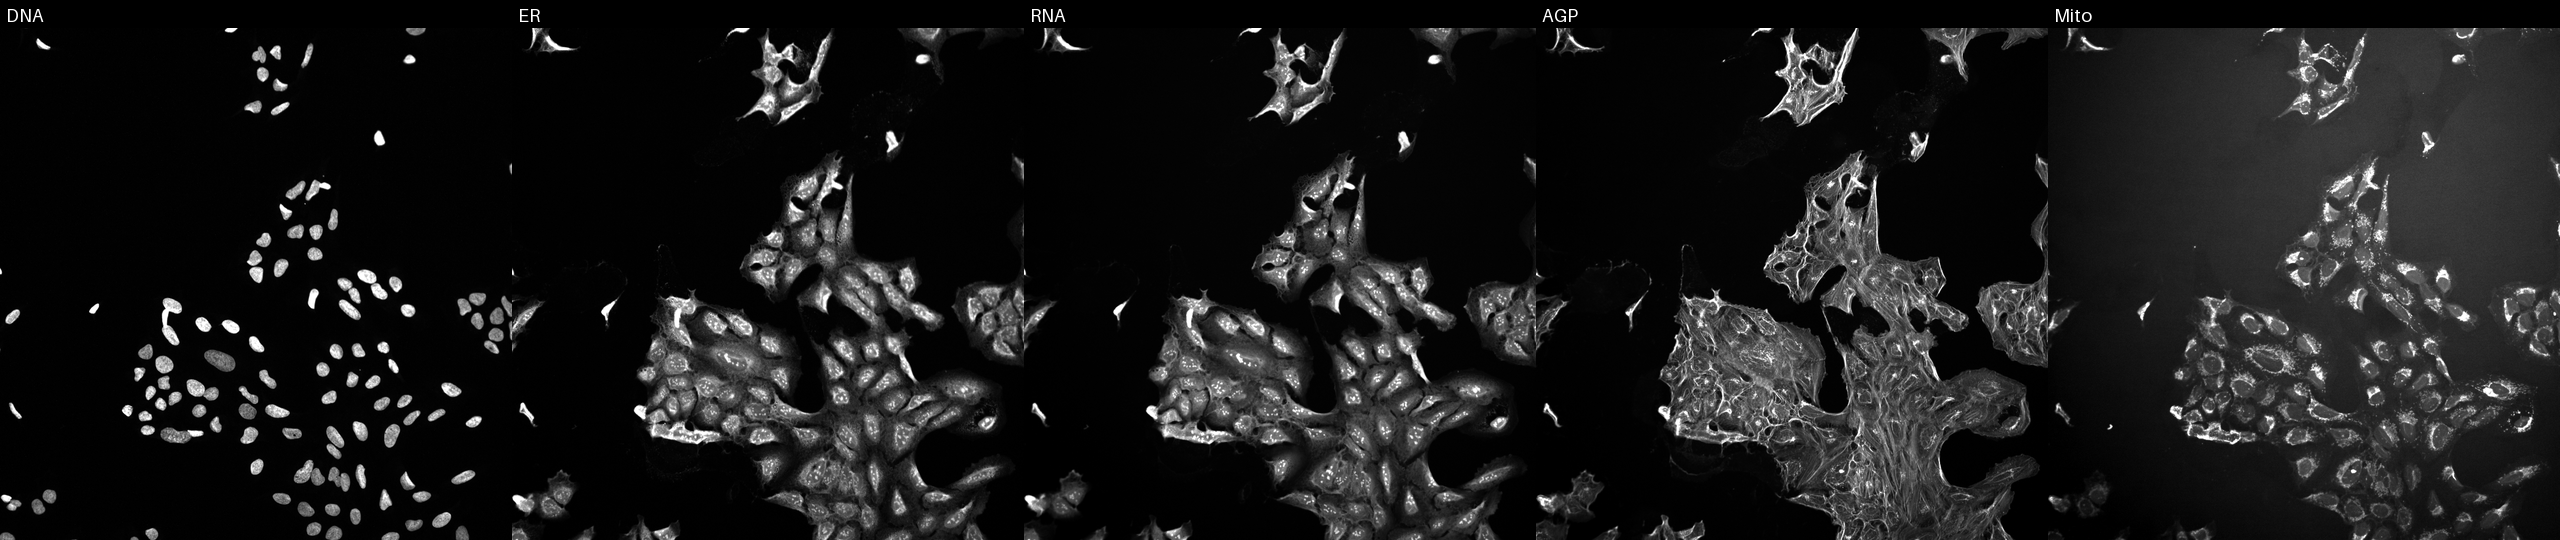
U2OS cells, Cell Painting assay, exposed to a small-molecule compound (InChIKey CDJNNOJINJAXPV-UHFFFAOYSA-N). The five panels, left to right, show Hoechst 33342, concanavalin A, SYTO 14, phalloidin and WGA, MitoTracker. Each panel is percentile-stretched 16-bit fluorescence.